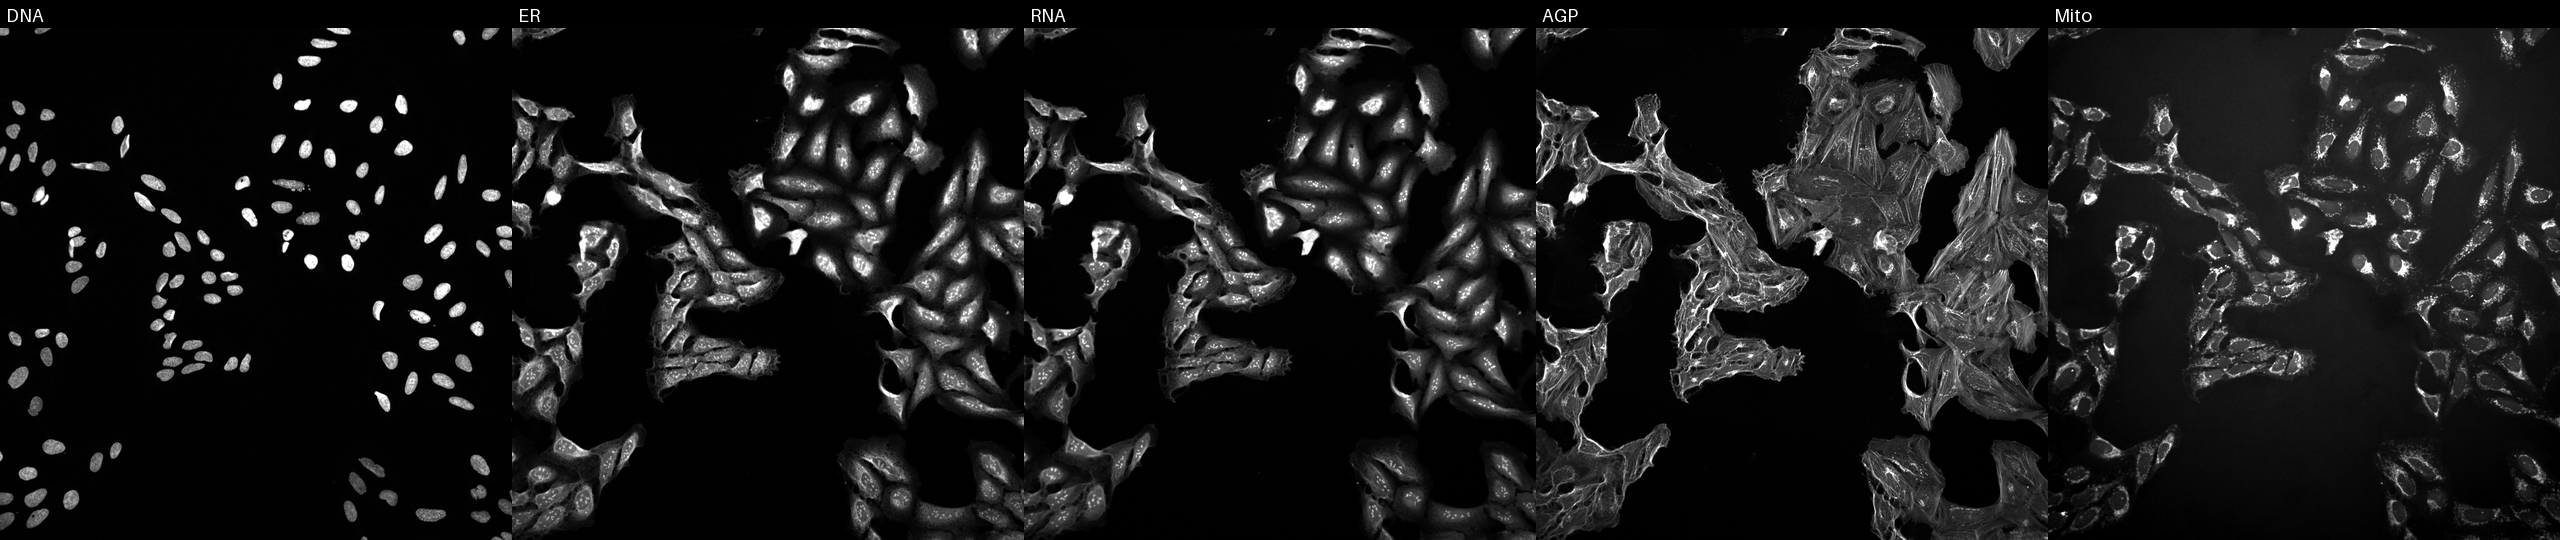
Five-channel Cell Painting image of U2OS cells perturbed with a small-molecule compound (InChIKey ZMUSCGJNJYXJBP-UHFFFAOYSA-N). From left to right: Hoechst 33342, concanavalin A, SYTO 14, phalloidin and WGA, MitoTracker.